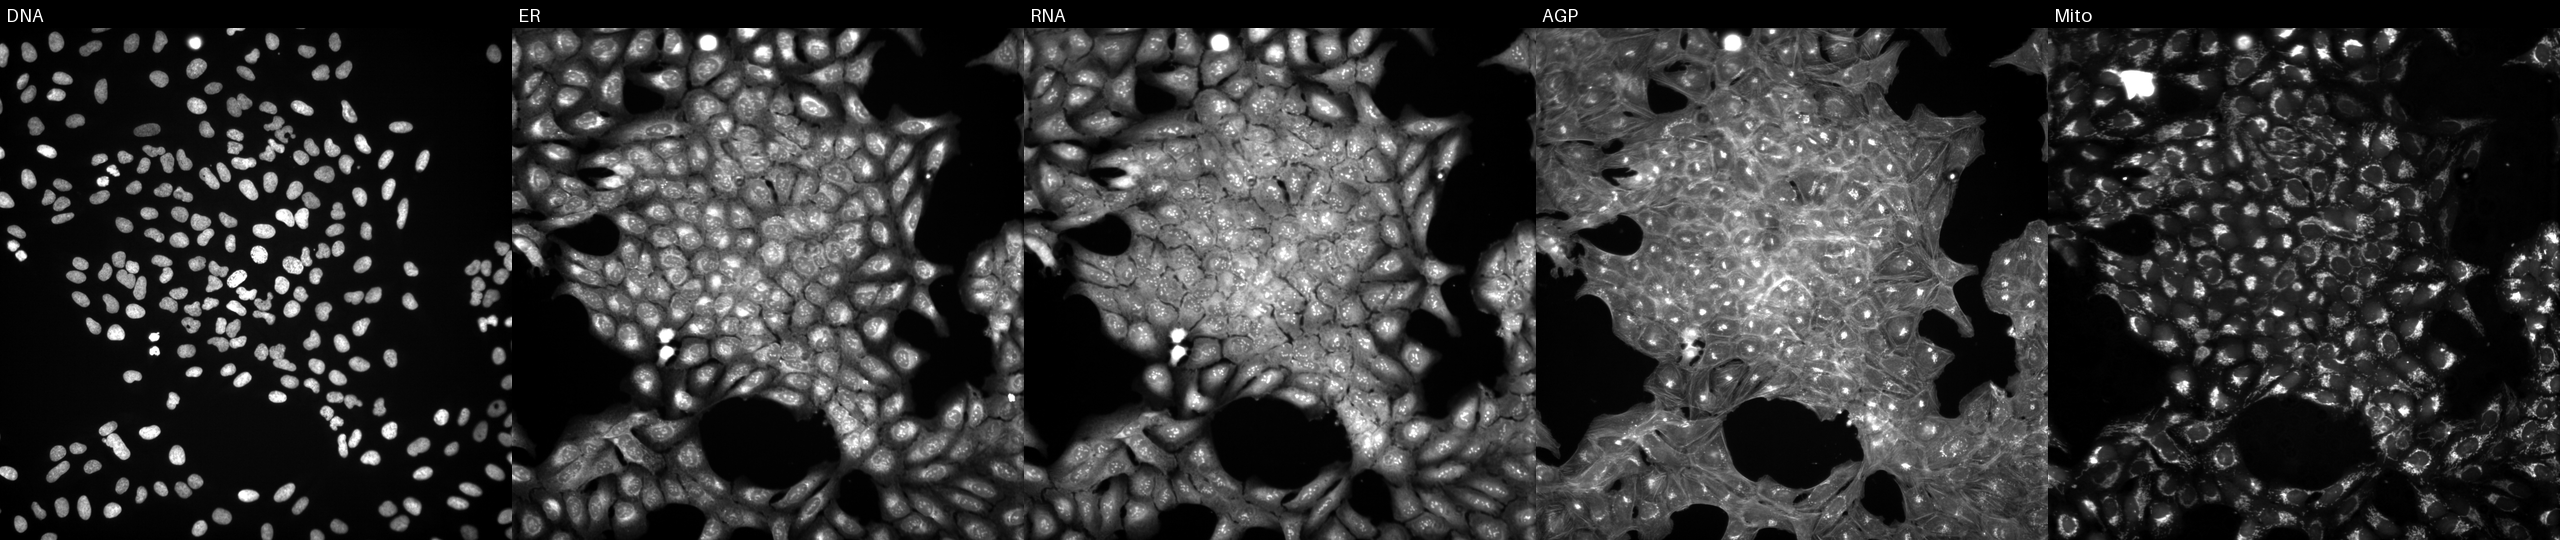
Five-channel Cell Painting image of U2OS cells exposed to DMSO alone as a negative control. Panels show, left to right, DNA (nuclei); ER (endoplasmic reticulum); RNA (nucleoli and cytoplasmic RNA); AGP (actin cytoskeleton, Golgi, and plasma membrane); Mito (mitochondria).